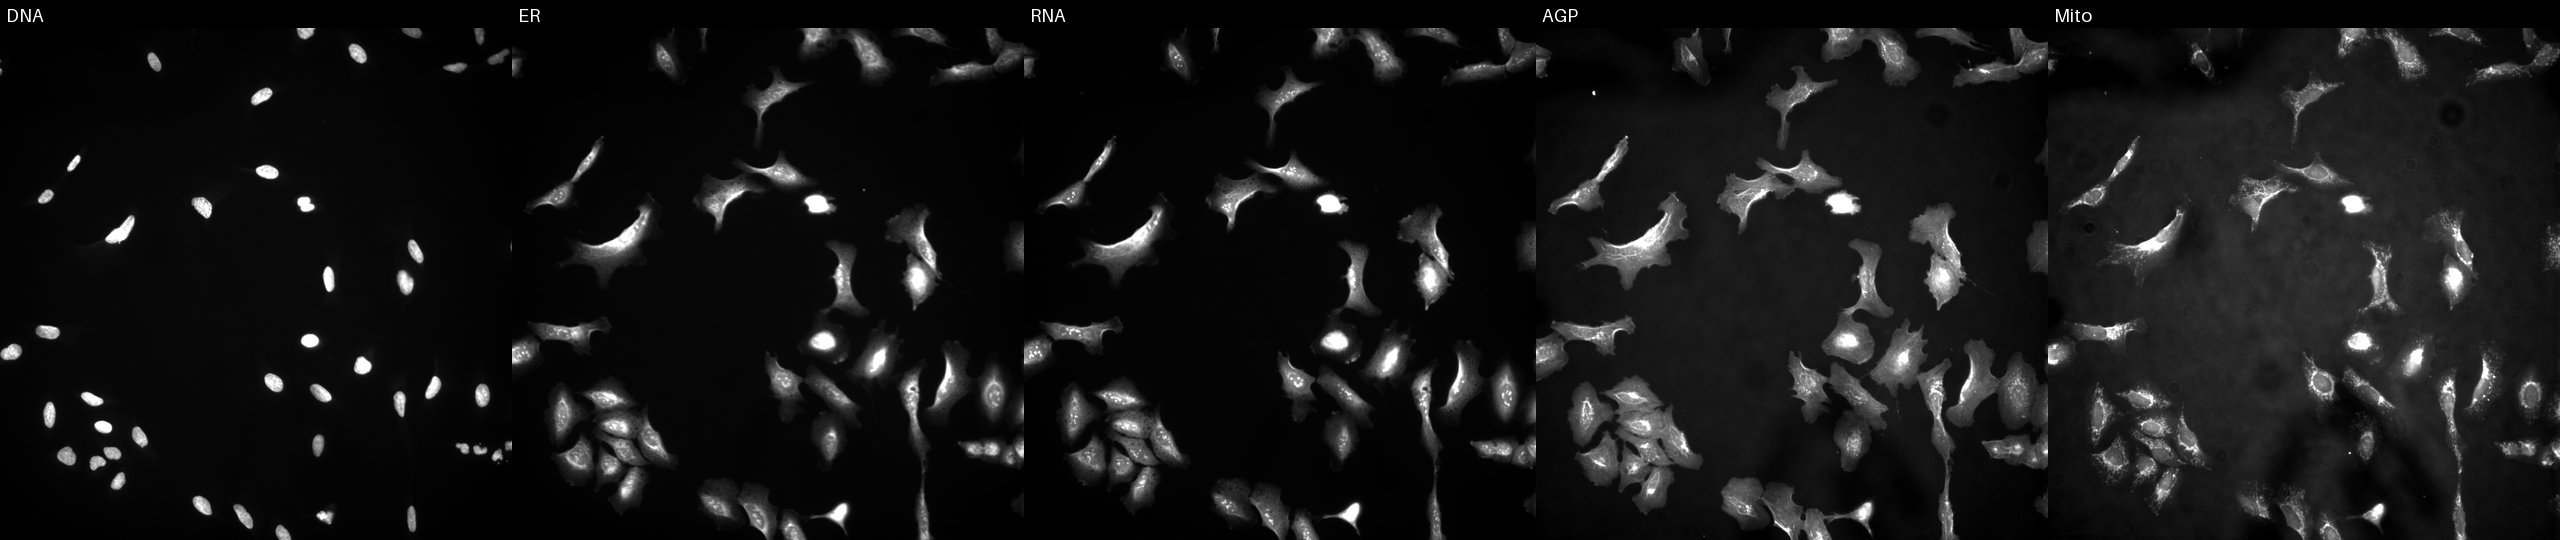
This image strip shows the five Cell Painting channels for a single field of U2OS cells transduced with an ORF construct for CCDC22. From left to right: Hoechst 33342, concanavalin A, SYTO 14, phalloidin and WGA, MitoTracker.